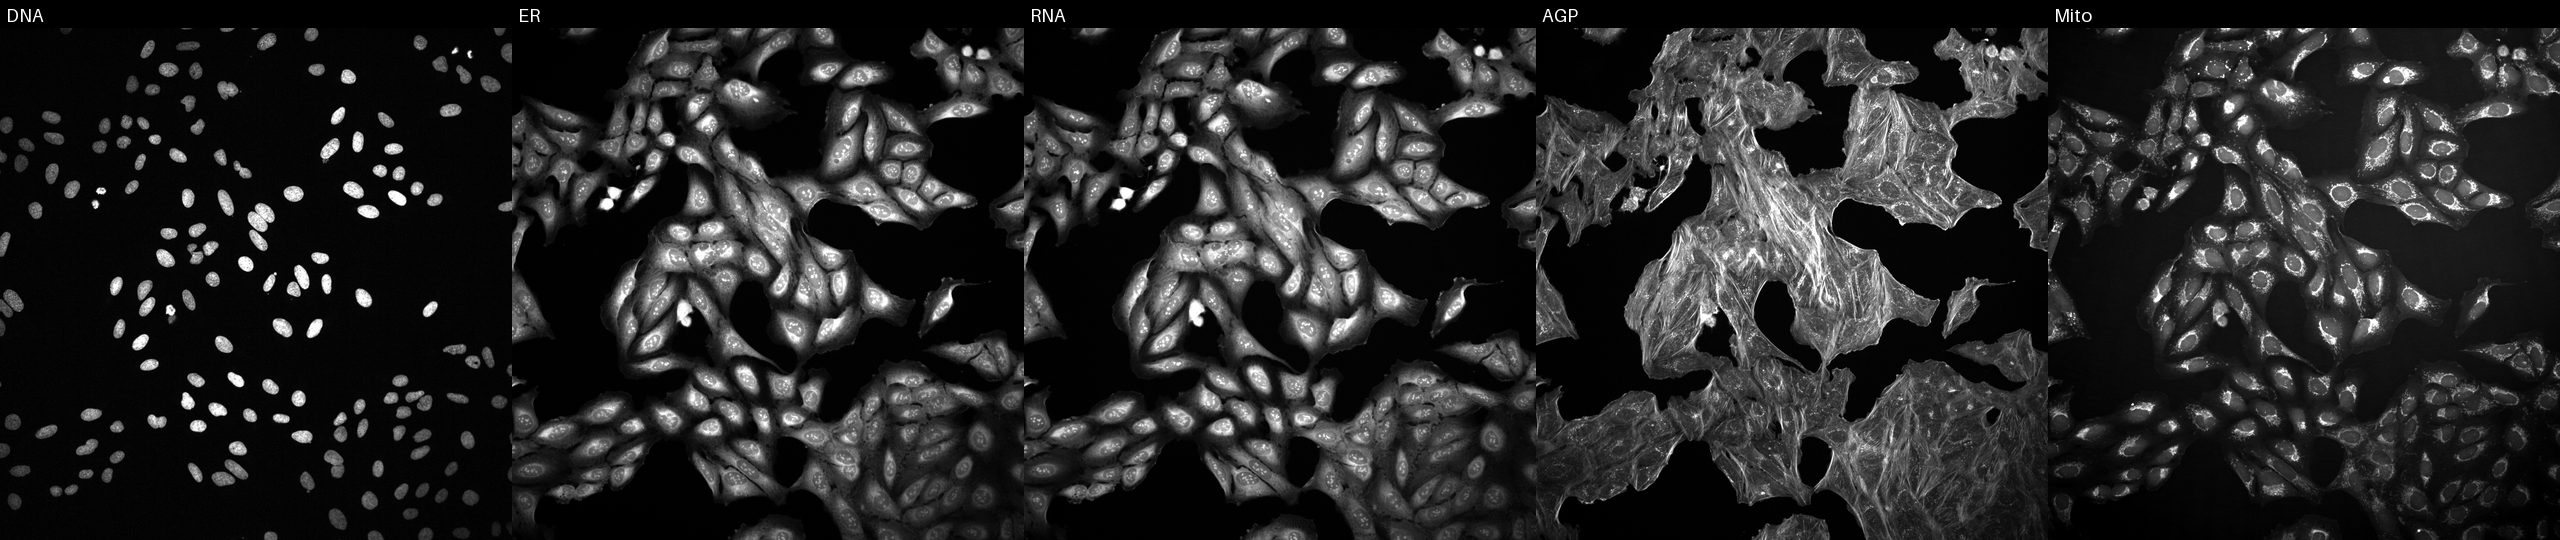
JUMP Cell Painting — TARGET2 plate. U2OS cells treated with DMSO vehicle only (negative control) (JUMP id JCP2022_033924). From left to right: DNA, ER, RNA, AGP, and Mito.